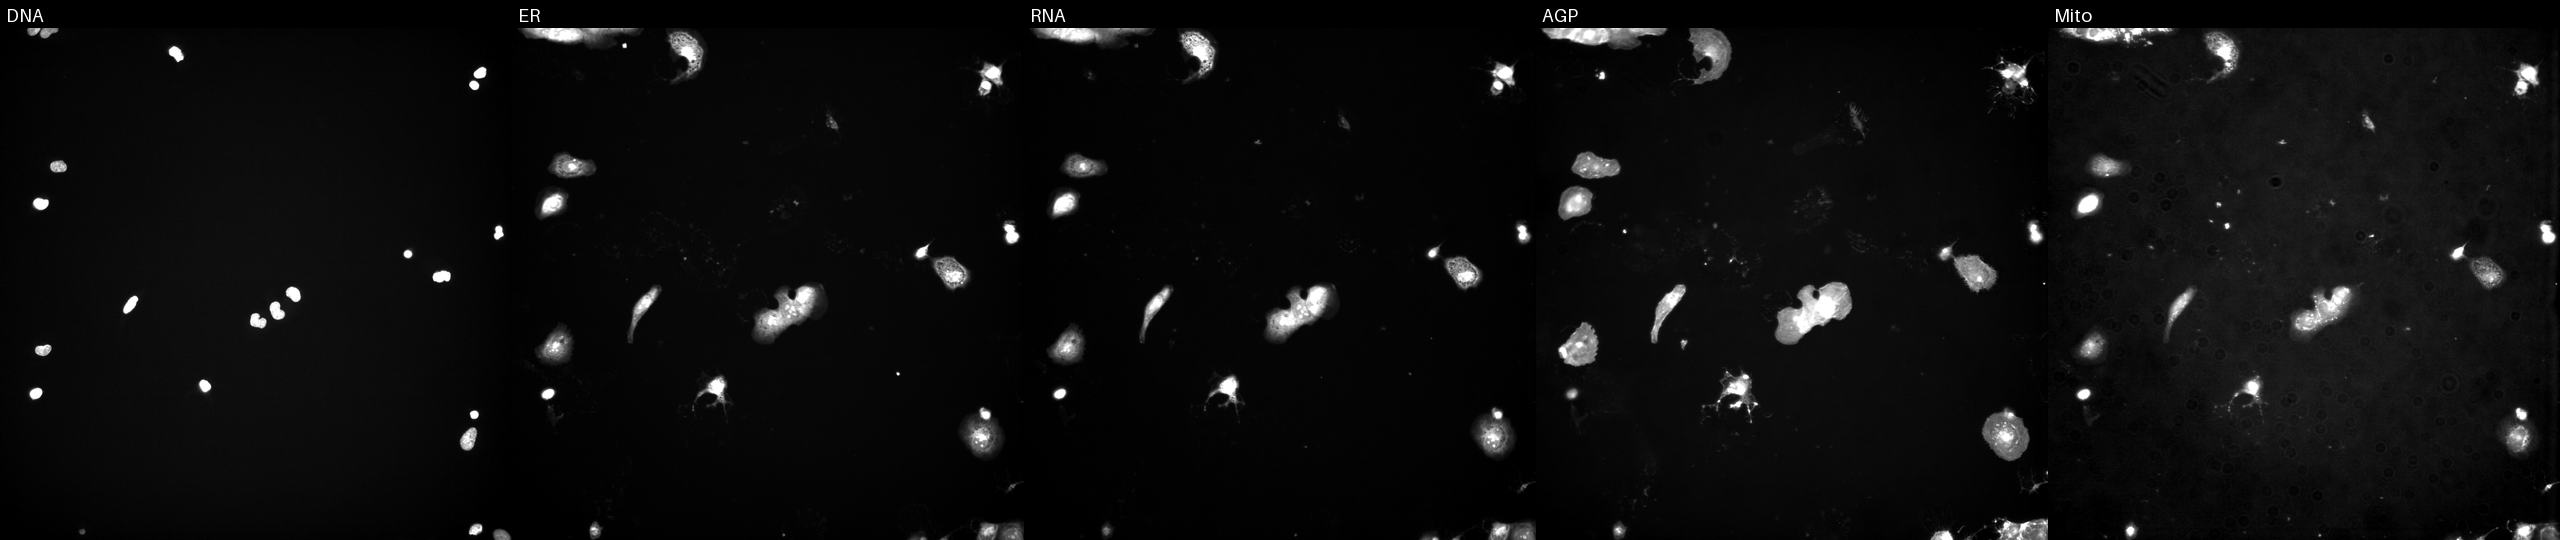
This image strip shows the five Cell Painting channels for a single field of U2OS cells perturbed with a small-molecule compound (InChIKey AJVXVYTVAAWZAP-UHFFFAOYSA-N) (JUMP id JCP2022_001890). Channels (left→right): Hoechst 33342, concanavalin A, SYTO 14, phalloidin and WGA, MitoTracker. Source 3, plate JCPQC051, well O05.